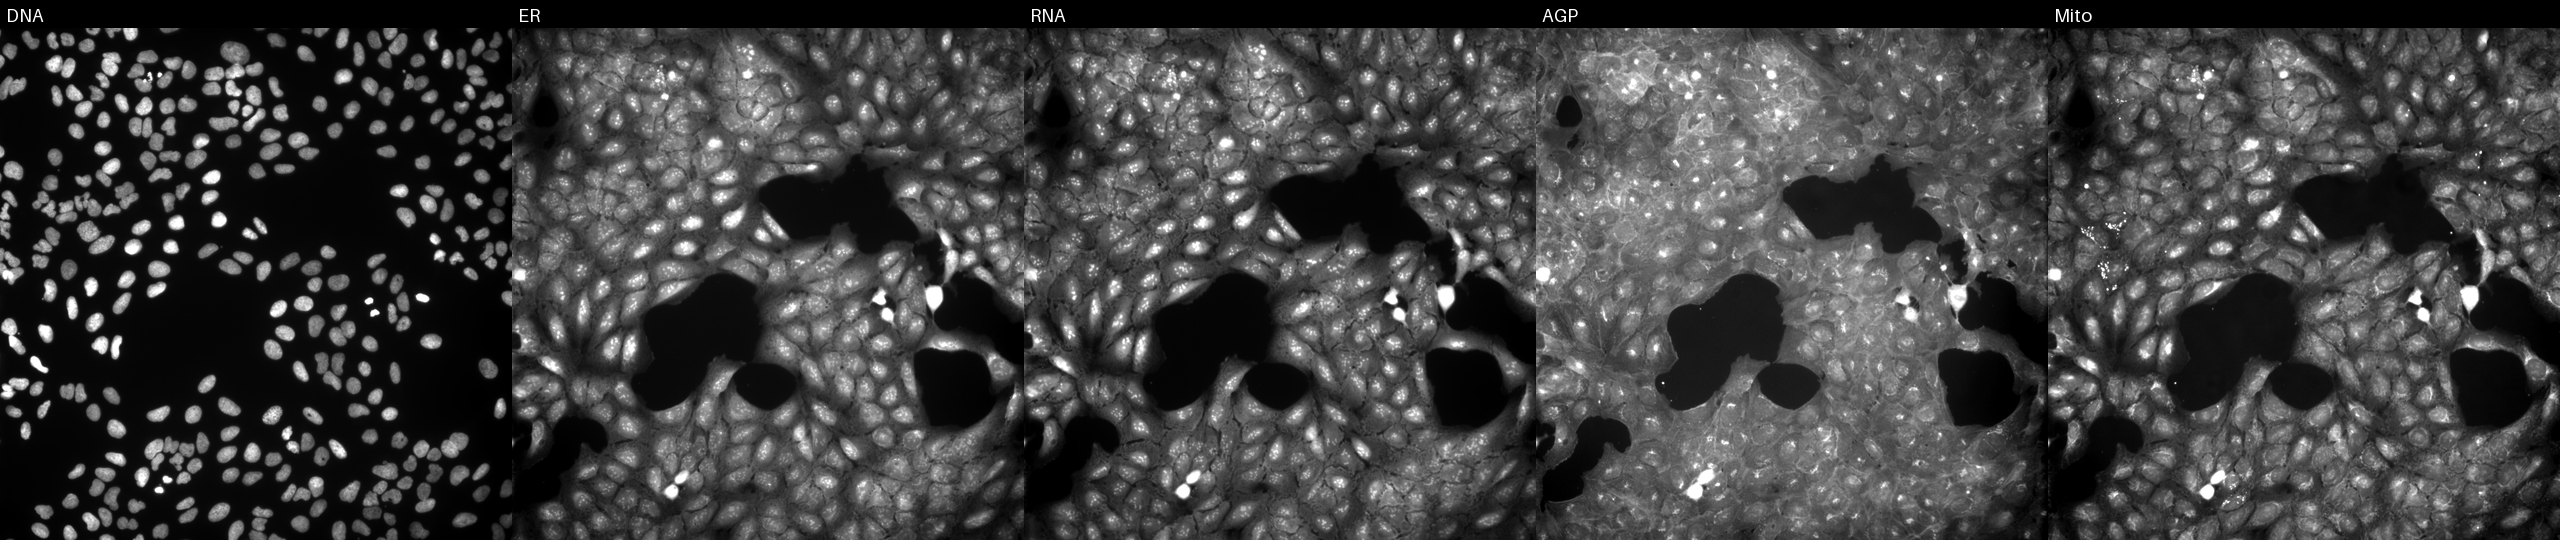
From left to right: Hoechst 33342, concanavalin A, SYTO 14, phalloidin and WGA, MitoTracker. U2OS osteosarcoma cells exposed to DMSO alone as a negative control. Cell Painting assay, JUMP-CP dataset. Source 9, plate GR00003381, well E26.